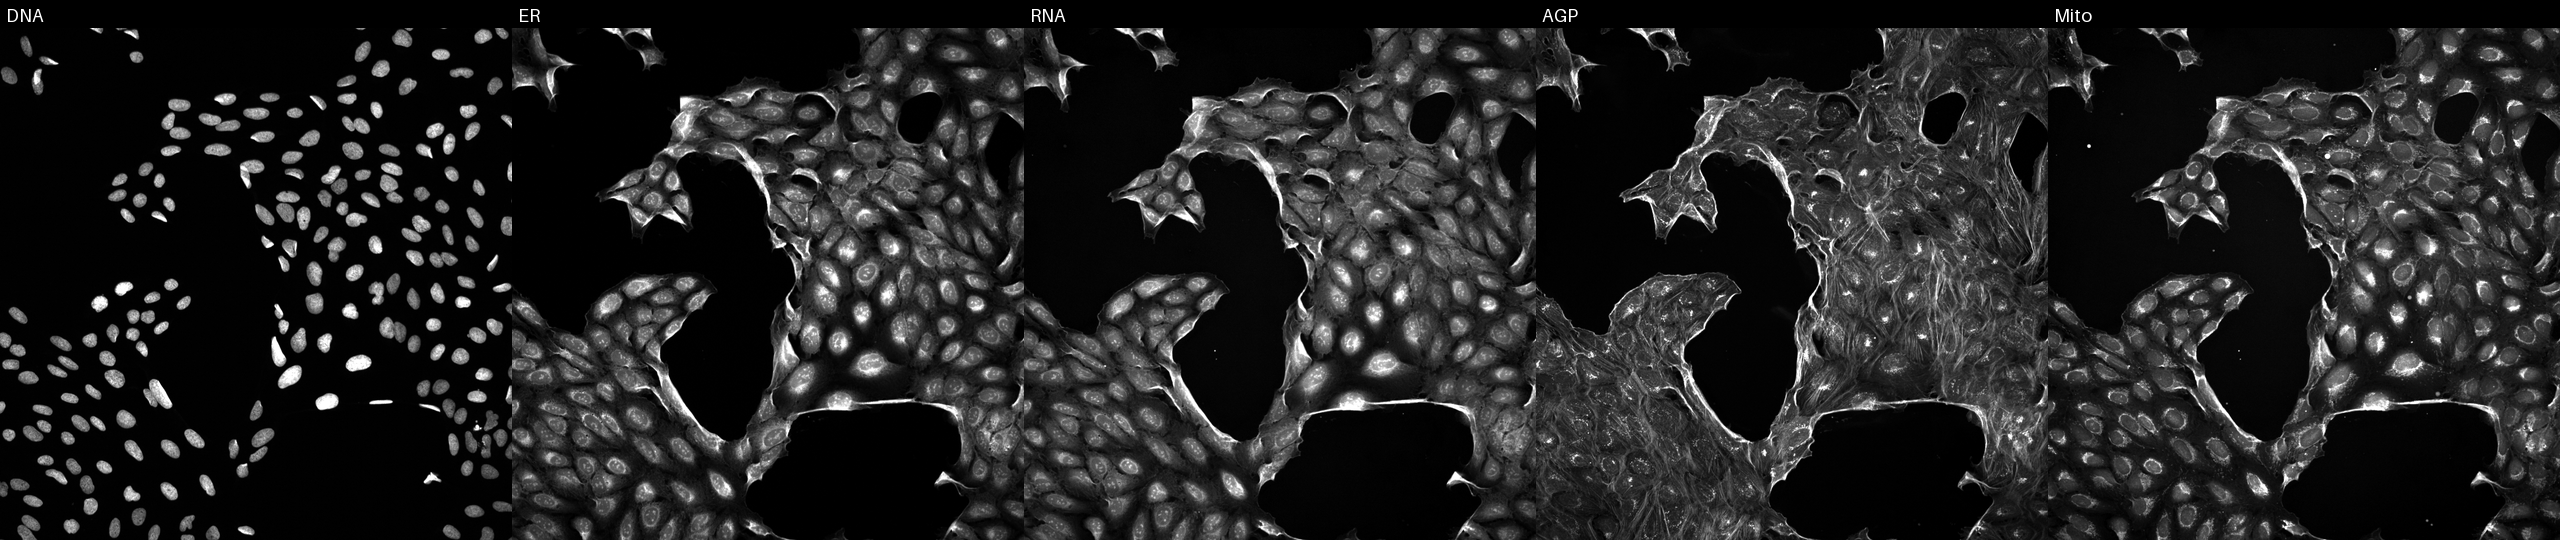
JUMP Cell Painting — TARGET2 plate. U2OS cells exposed to a small-molecule compound (InChIKey WJBLNOPPDWQMCH-UHFFFAOYSA-N) (JUMP id JCP2022_099089). Panels show, left to right, DNA (nuclei); ER (endoplasmic reticulum); RNA (nucleoli and cytoplasmic RNA); AGP (actin cytoskeleton, Golgi, and plasma membrane); Mito (mitochondria).